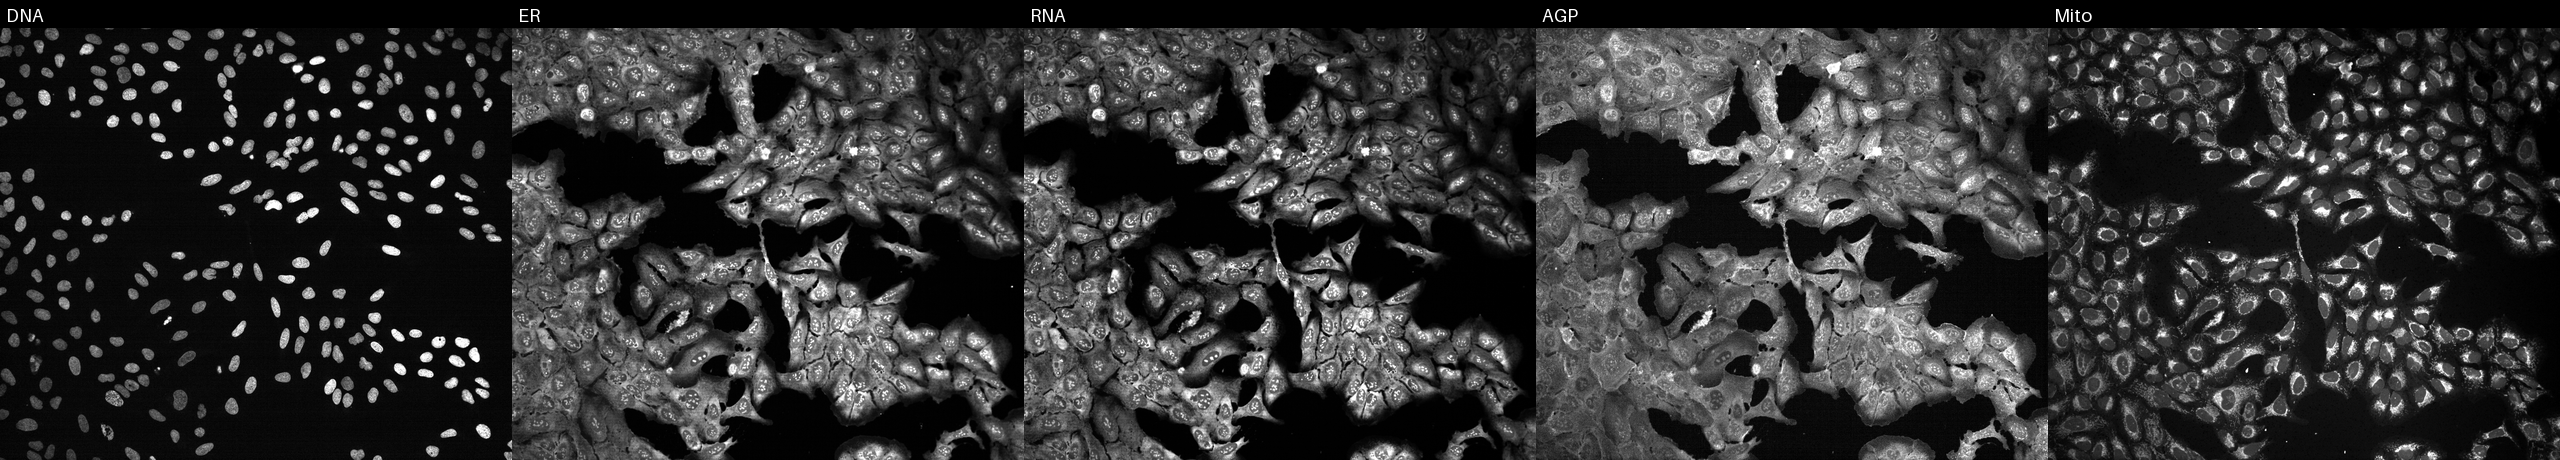
High-content fluorescence microscopy (Cell Painting). Cell line: U2OS. Perturbation: CRISPR-edited to disrupt GALNT18 (JUMP id JCP2022_802593). From left to right: DNA, ER, RNA, AGP, and Mito.